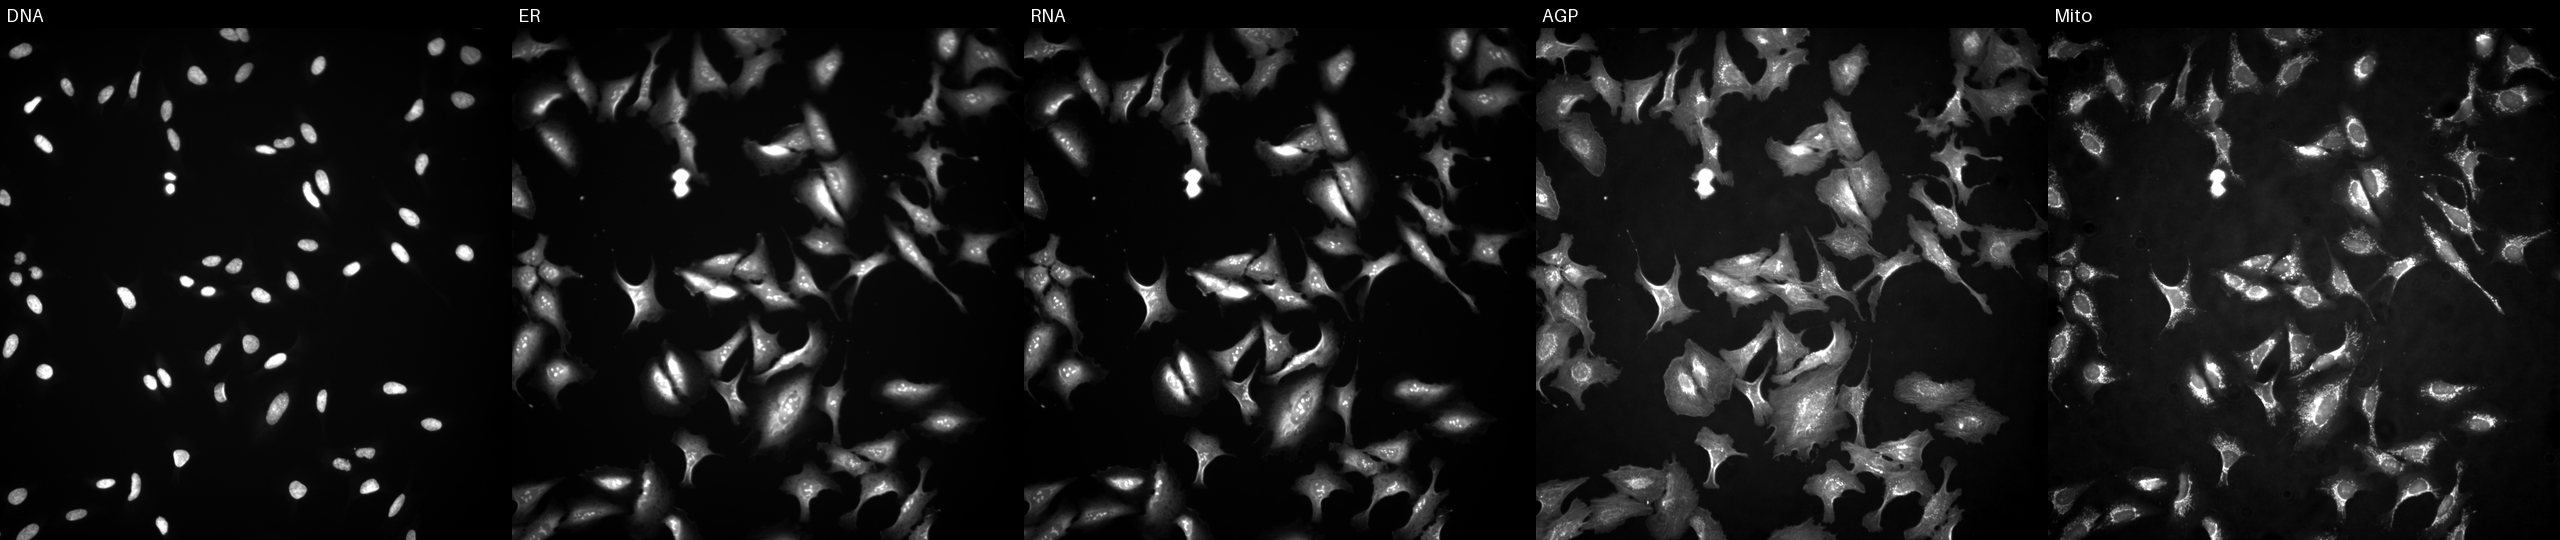
Five-channel Cell Painting image of U2OS cells transduced with an ORF construct for JADE2 (JUMP id JCP2022_913136). The five panels, left to right, show Hoechst 33342, concanavalin A, SYTO 14, phalloidin and WGA, MitoTracker.